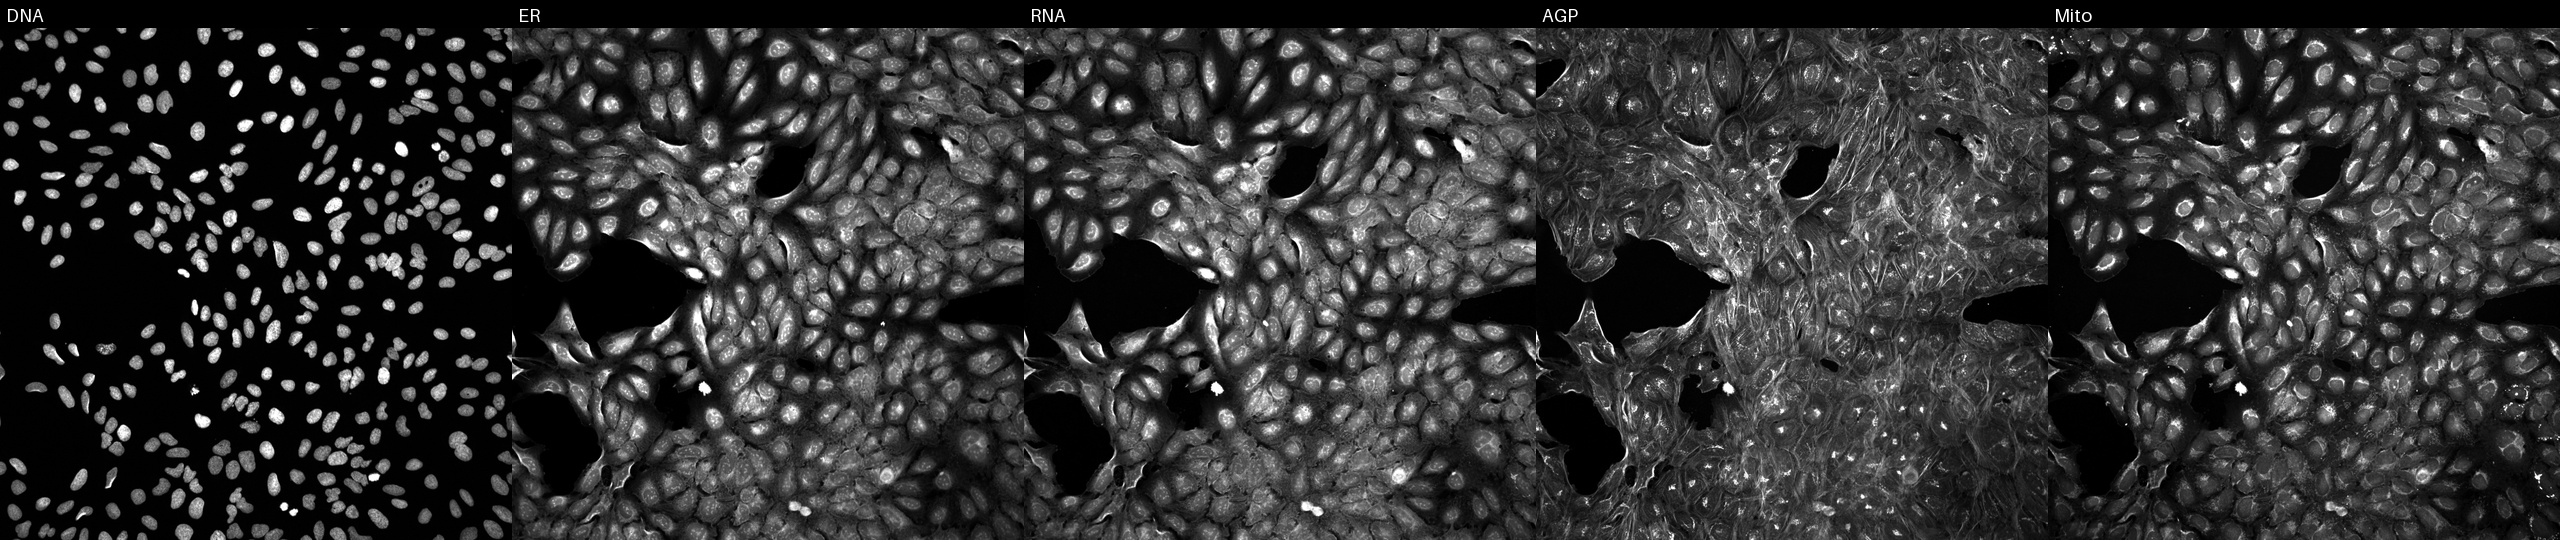
U2OS cells, Cell Painting assay, perturbed with a small-molecule compound (InChIKey BWAUZLCVKVDAOL-UHFFFAOYSA-N). From left to right: Hoechst 33342, concanavalin A, SYTO 14, phalloidin and WGA, MitoTracker. Each panel is percentile-stretched 16-bit fluorescence. Source 5, plate APTJUM105, well E21.